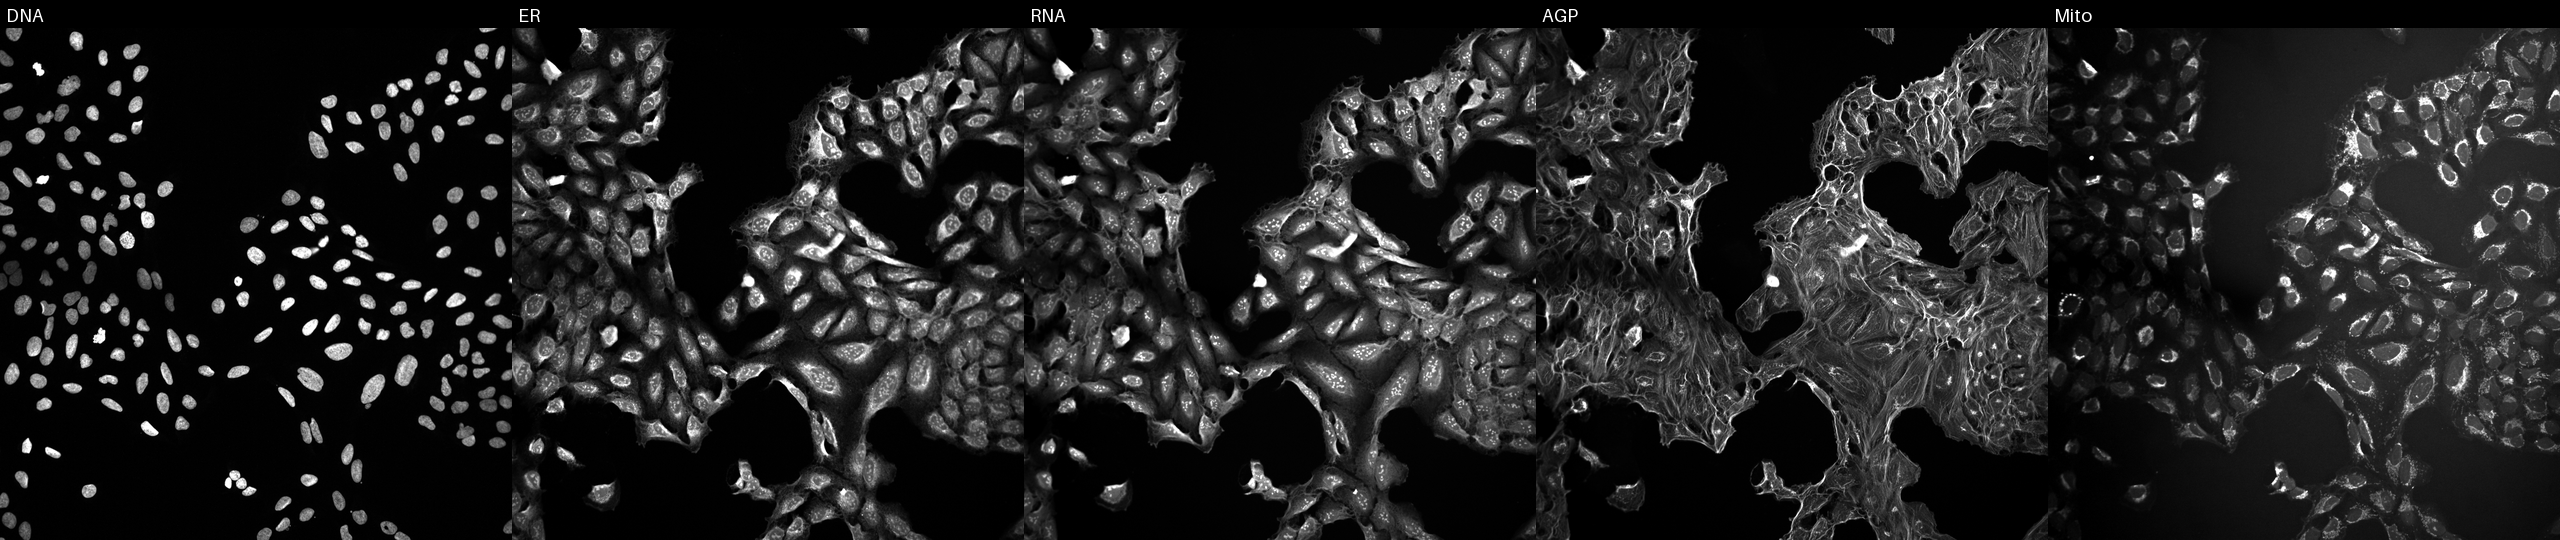
High-content fluorescence microscopy (Cell Painting). Cell line: U2OS. Perturbation: exposed to DMSO alone as a negative control (JUMP id JCP2022_033924). Channels (left→right): Hoechst 33342, concanavalin A, SYTO 14, phalloidin and WGA, MitoTracker. Source 10, plate Dest210727-153003, well M21.